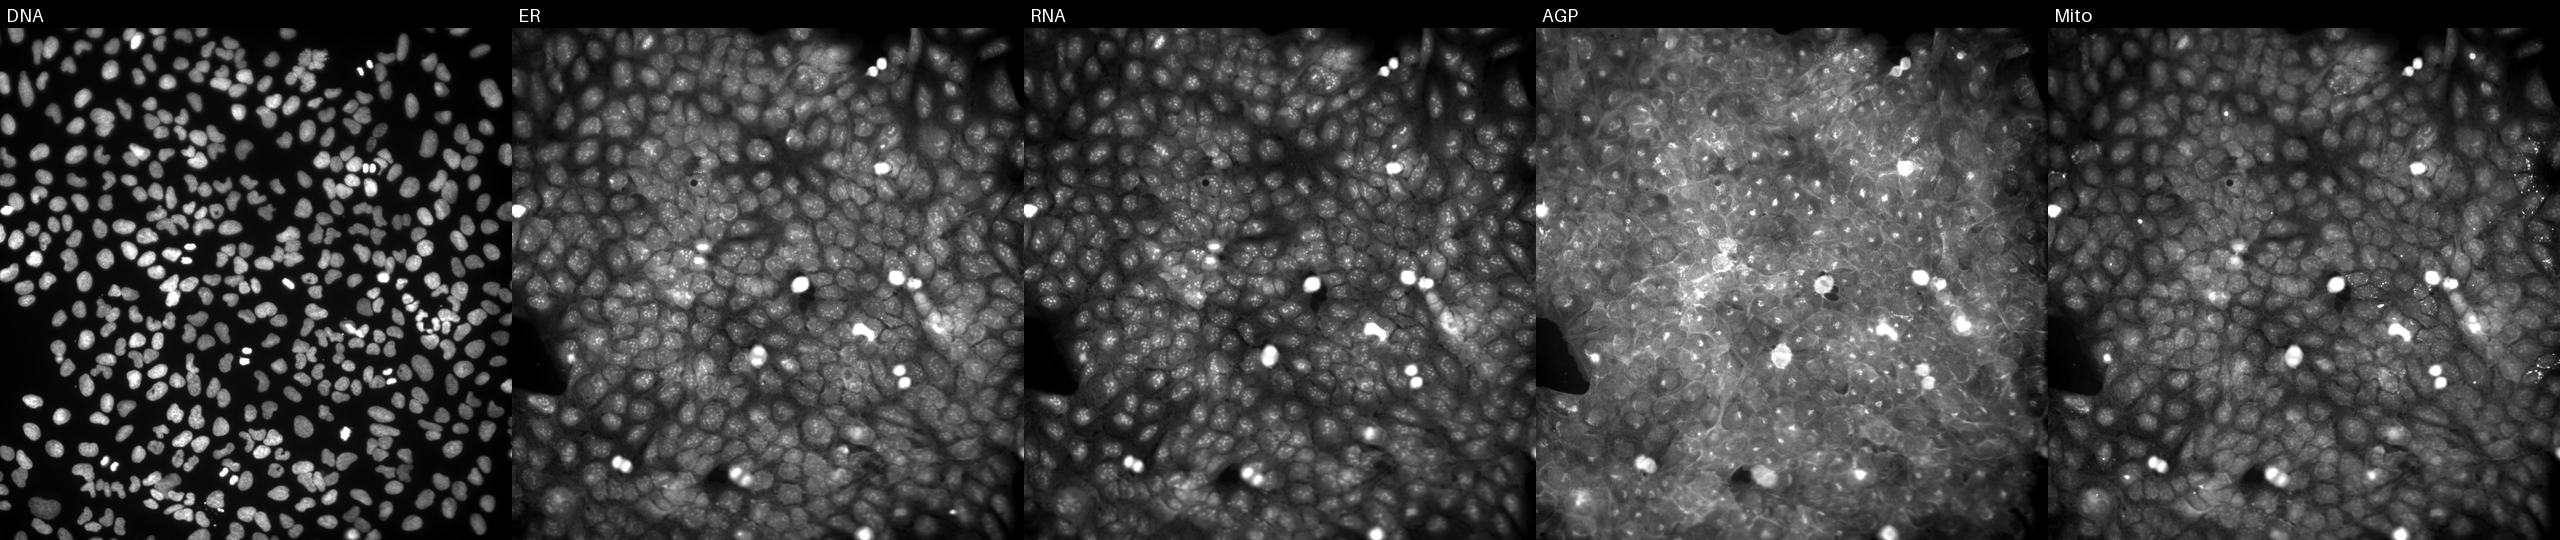
High-content fluorescence microscopy (Cell Painting). Cell line: U2OS. Perturbation: treated with a small-molecule compound [SMILES: O=C(Nc1cccnc1)c1cc(S(=O)(=O)N2CCCC2)ccc1Cl]. The five panels, left to right, show DNA, ER, RNA, AGP, and Mito. Source 9, plate GR00003382, well AC30.